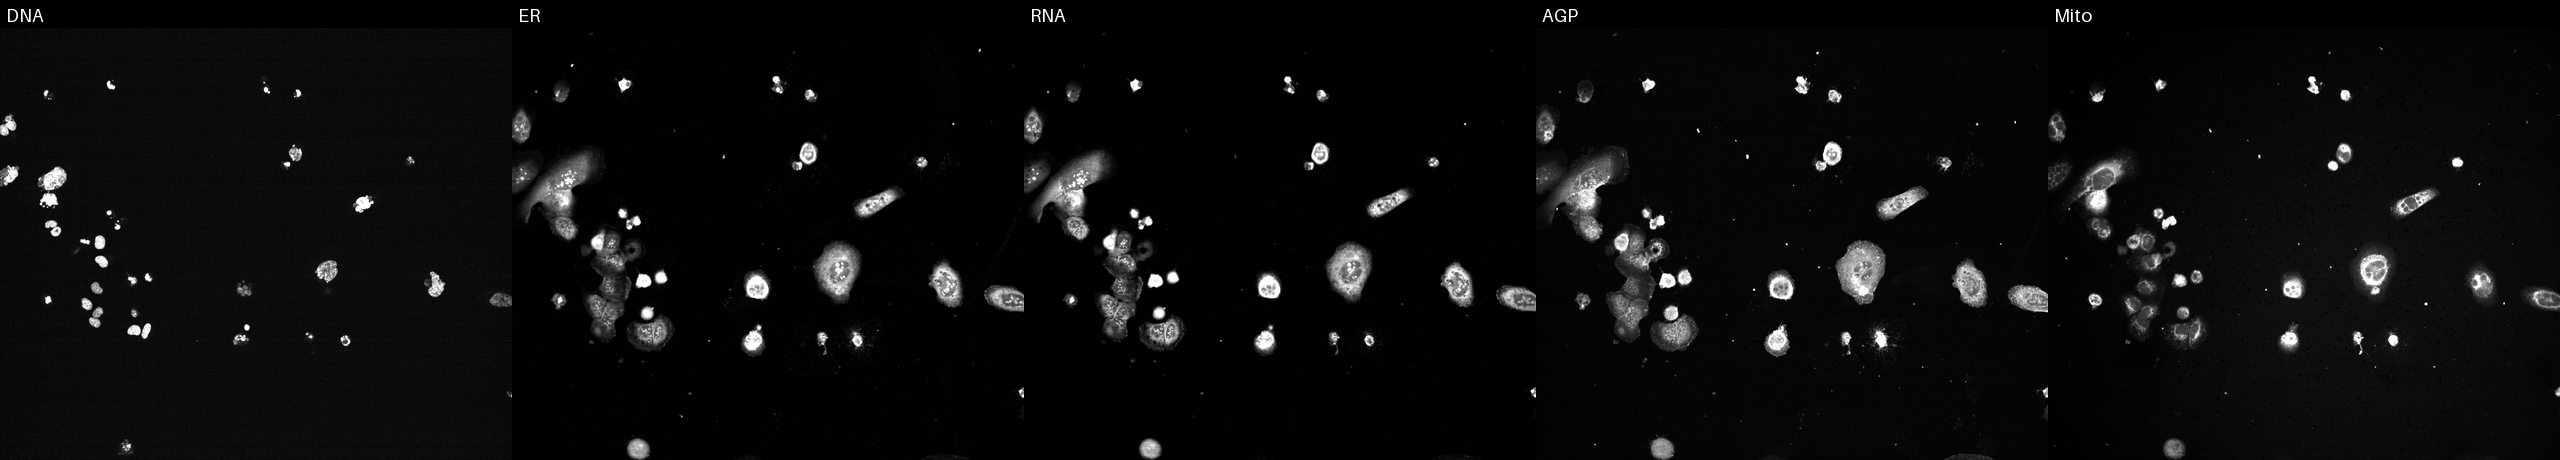
Five-channel Cell Painting image of U2OS cells with PLK1 knocked out by CRISPR (positive control). From left to right: DNA (nuclei); ER (endoplasmic reticulum); RNA (nucleoli and cytoplasmic RNA); AGP (actin cytoskeleton, Golgi, and plasma membrane); Mito (mitochondria). Source 13, plate CP-CC9-R4-04, well B23.